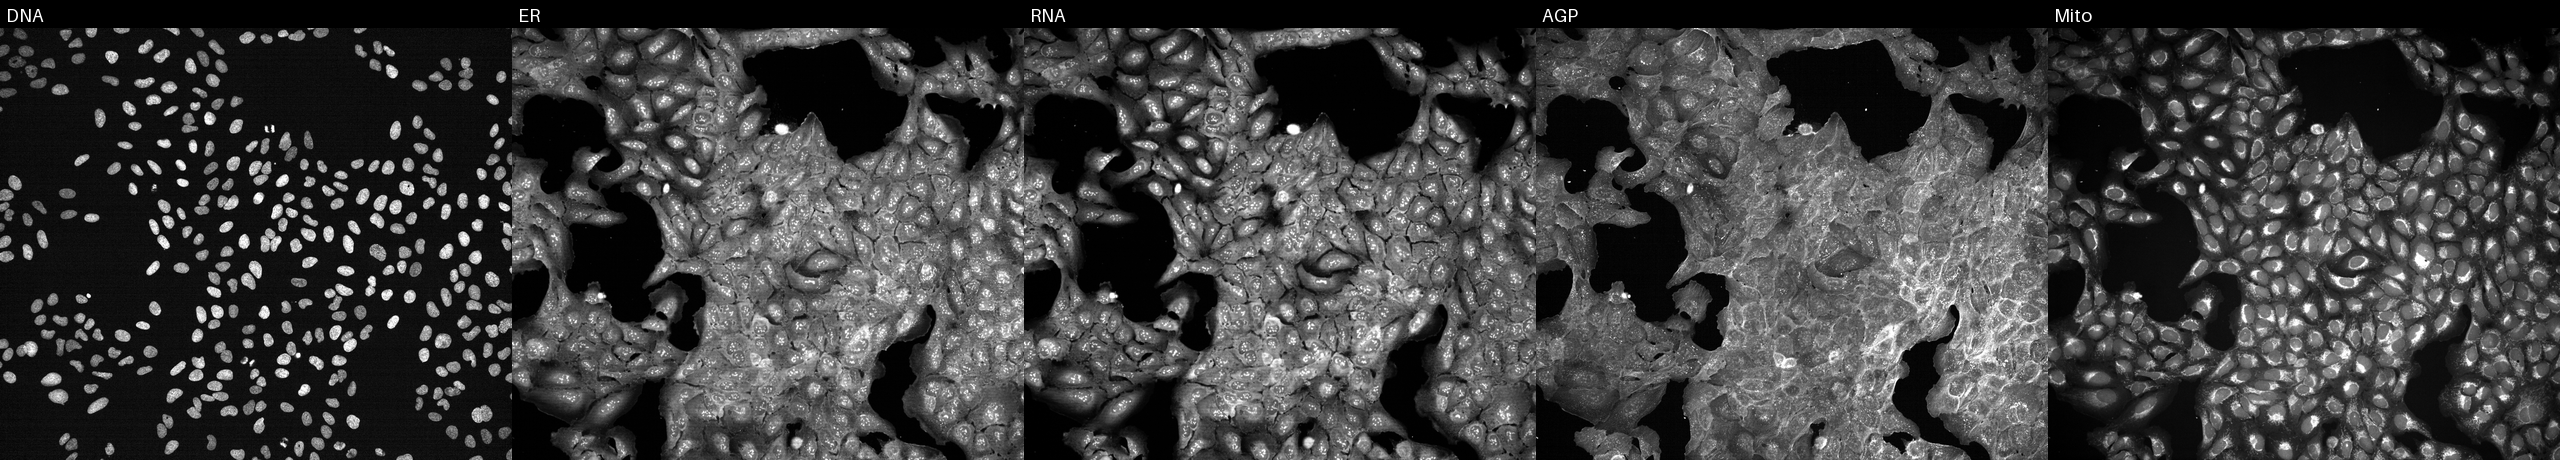
High-content fluorescence microscopy (Cell Painting). Cell line: U2OS. Perturbation: treated with DMSO vehicle only (negative control) (JUMP id JCP2022_033924). Panels show, left to right, Hoechst 33342, concanavalin A, SYTO 14, phalloidin and WGA, MitoTracker.